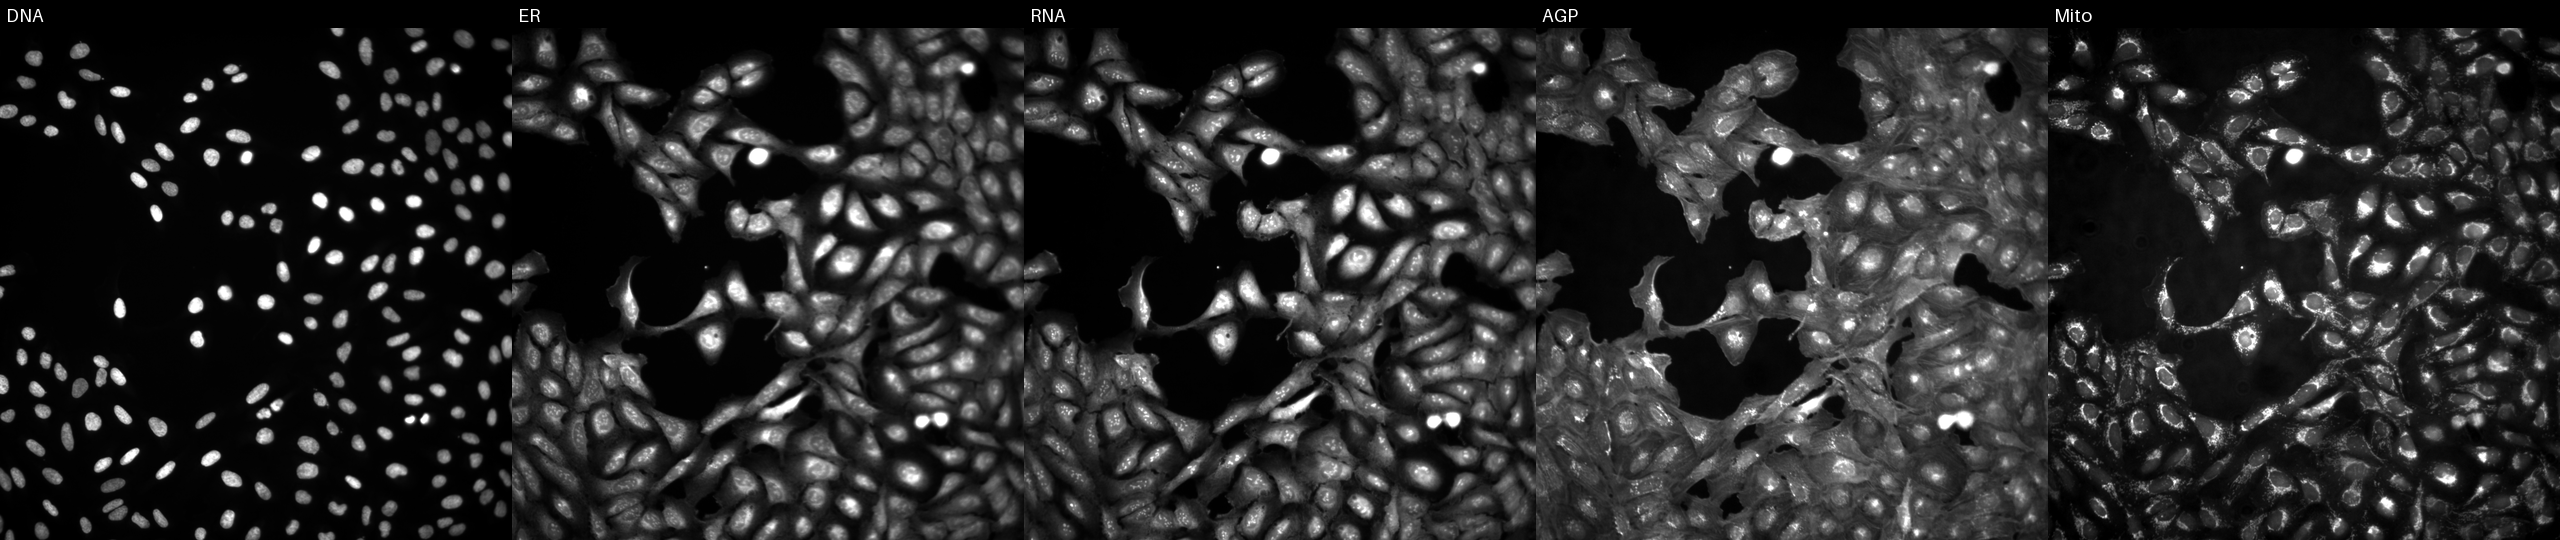
Five-channel Cell Painting image of U2OS cells untreated (empty-well control). The five panels, left to right, show DNA (nuclei); ER (endoplasmic reticulum); RNA (nucleoli and cytoplasmic RNA); AGP (actin cytoskeleton, Golgi, and plasma membrane); Mito (mitochondria). Source 4, plate BR00124793, well I22.